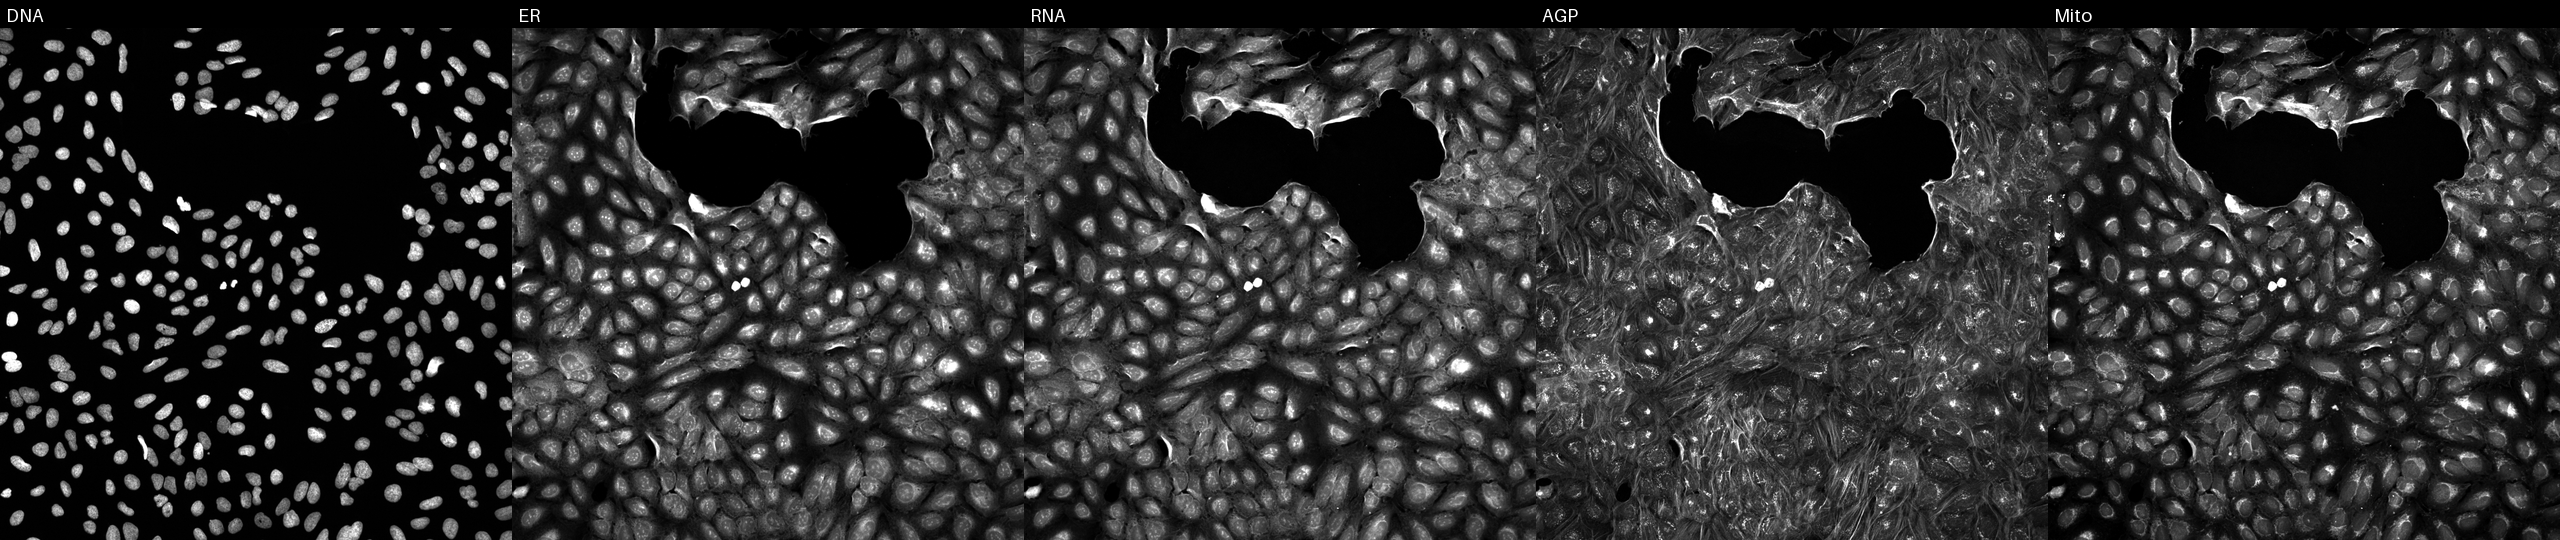
High-content fluorescence microscopy (Cell Painting). Cell line: U2OS. Perturbation: perturbed with a small-molecule compound (InChIKey FTQYCBXRGXTYMV-UHFFFAOYSA-N) (JUMP id JCP2022_022881). Channels (left→right): DNA, ER, RNA, AGP, and Mito. Source 5, plate APTJUM106, well J07.